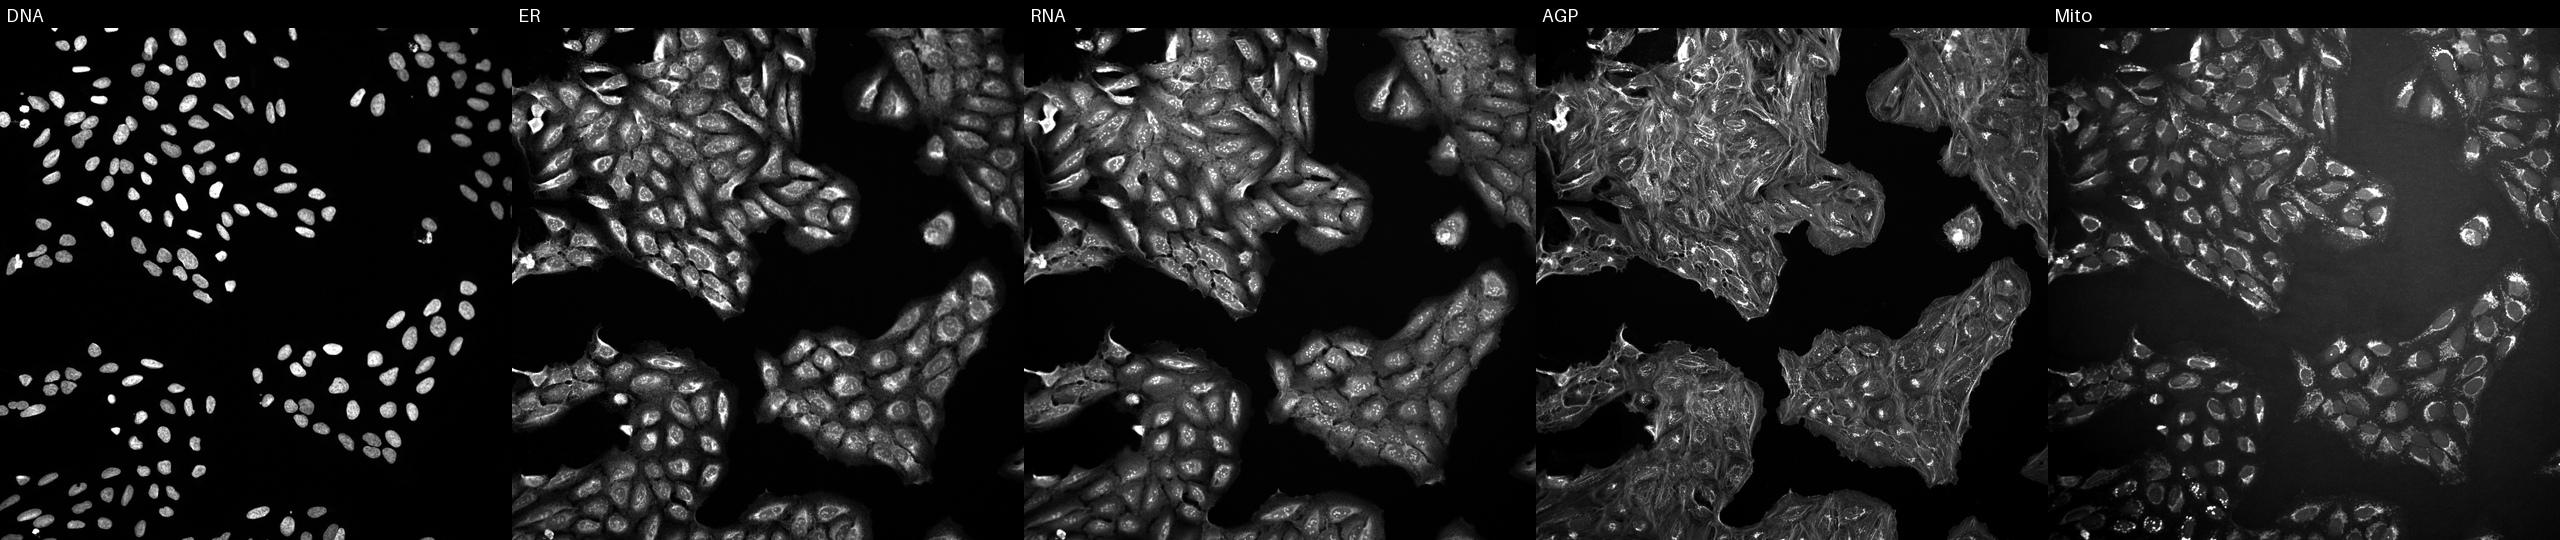
Panels show, left to right, DNA, ER, RNA, AGP, and Mito. U2OS osteosarcoma cells exposed to a small-molecule compound (InChIKey HJLRPFGIEHIGGL-UHFFFAOYSA-N). Cell Painting assay, JUMP-CP dataset. Source 10, plate Dest210531-152324, well E18.